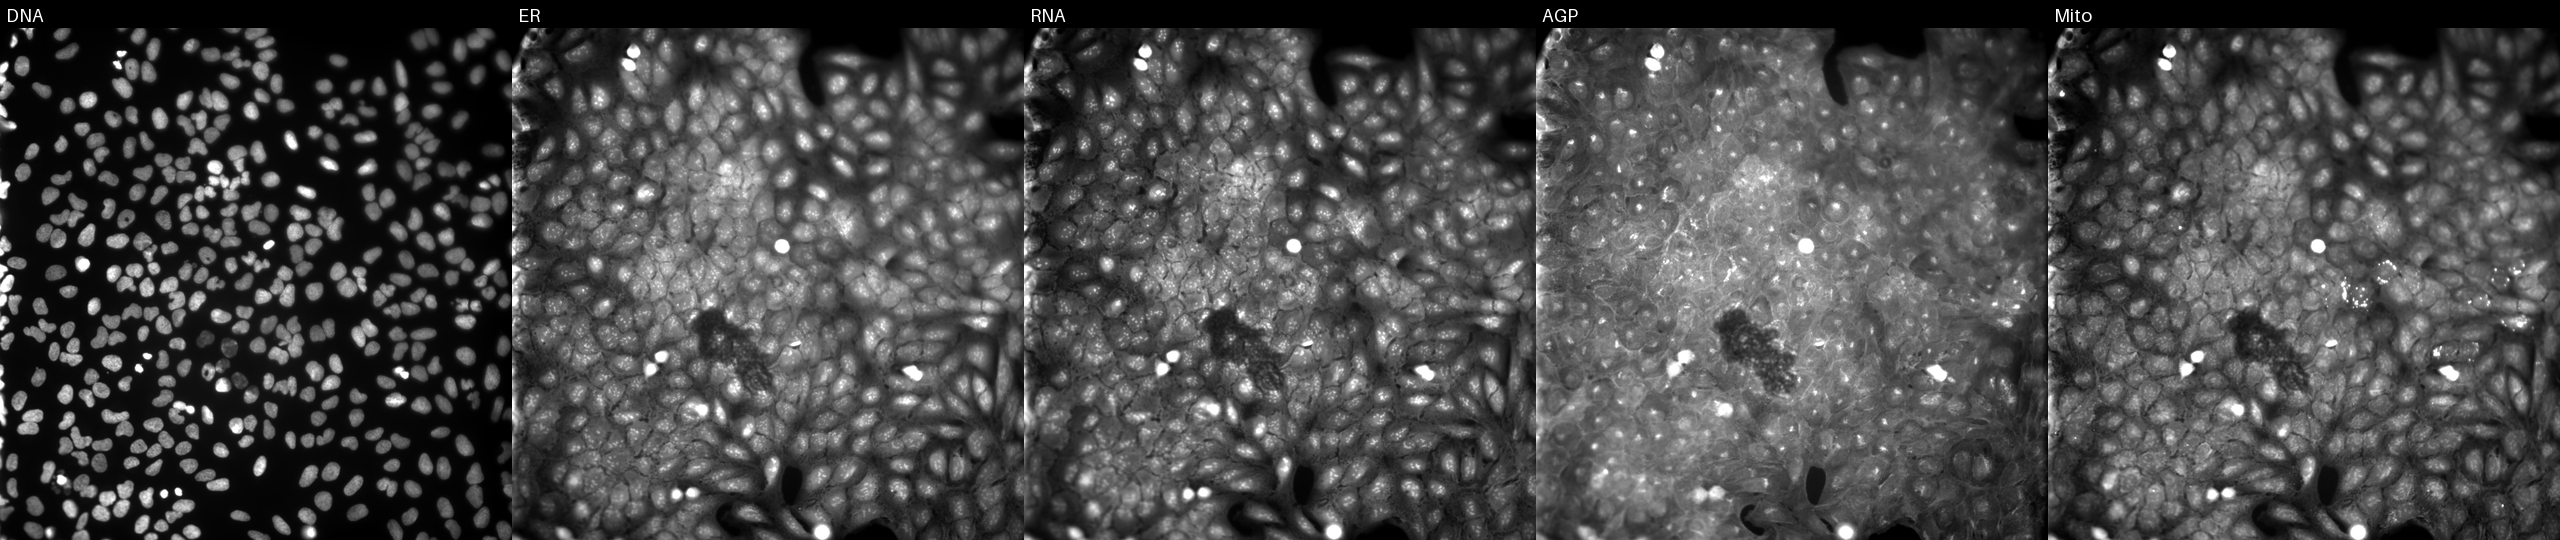
U2OS cells, Cell Painting assay, perturbed with a small-molecule compound (InChIKey QSPBCAPOKXOTHX-UHFFFAOYSA-N) (JUMP id JCP2022_075601). From left to right: Hoechst 33342, concanavalin A, SYTO 14, phalloidin and WGA, MitoTracker. Each panel is percentile-stretched 16-bit fluorescence.